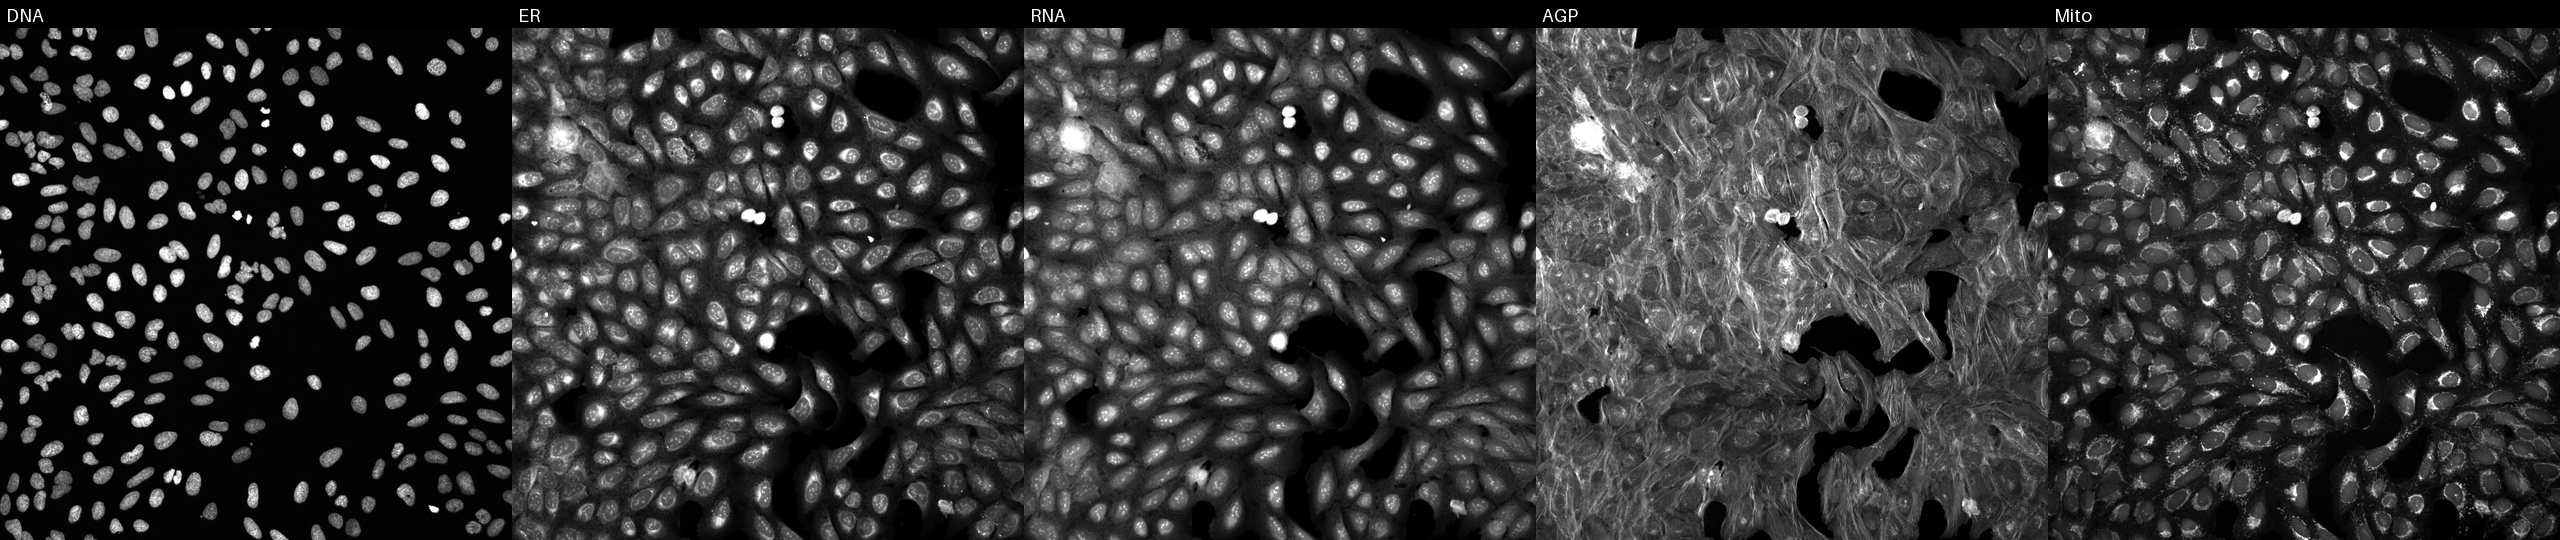
JUMP Cell Painting — COMPOUND plate. U2OS cells treated with a small-molecule compound (JUMP id JCP2022_093513). Channels (left→right): DNA (nuclei); ER (endoplasmic reticulum); RNA (nucleoli and cytoplasmic RNA); AGP (actin cytoskeleton, Golgi, and plasma membrane); Mito (mitochondria).